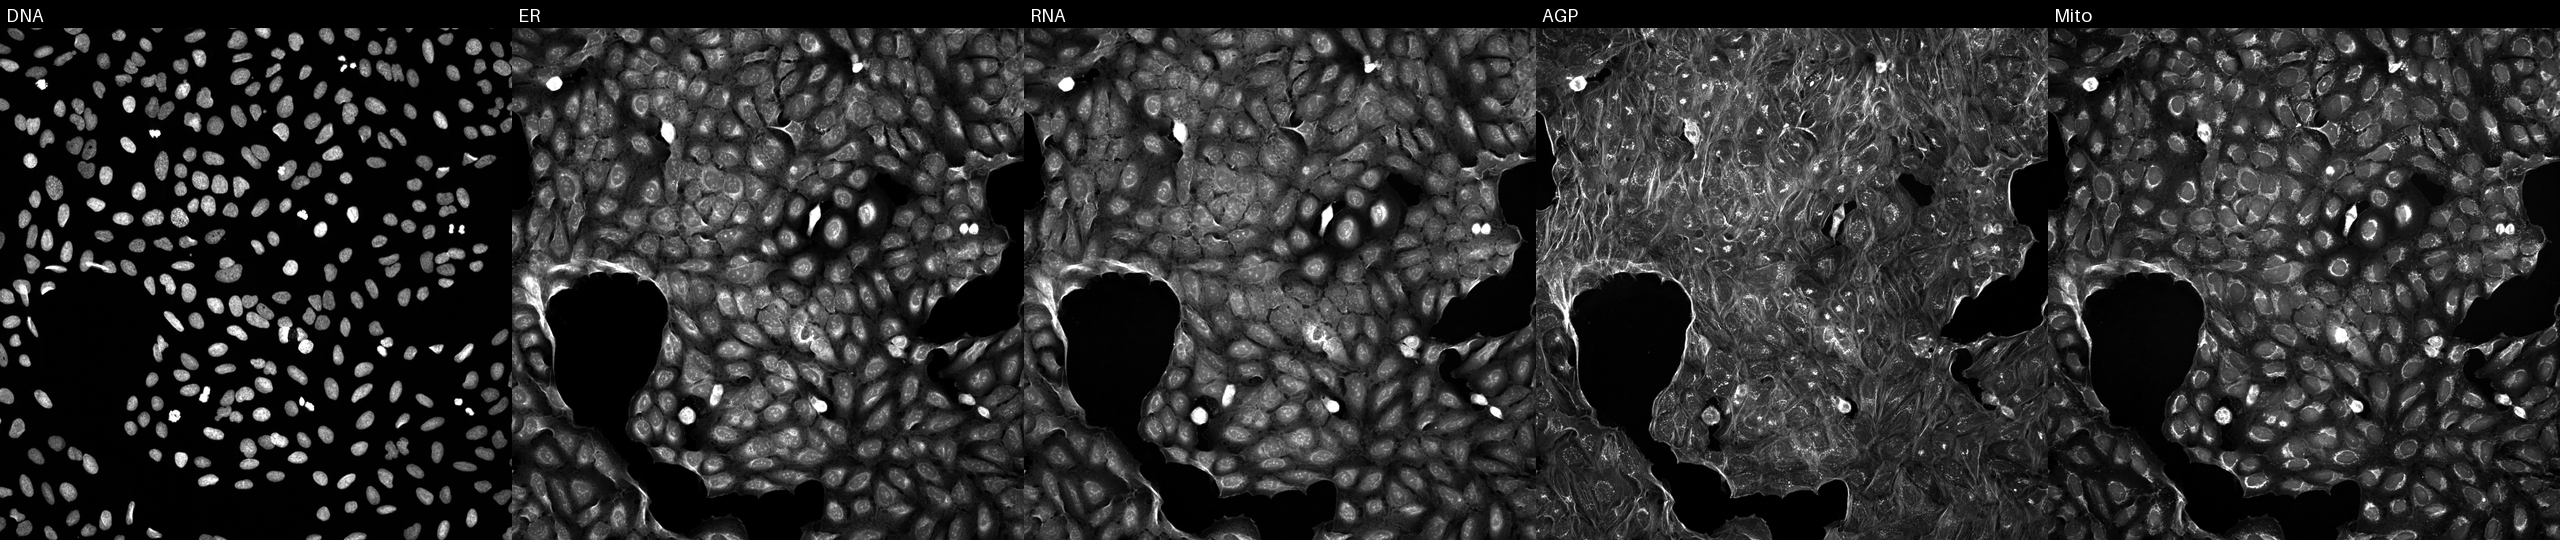
High-content fluorescence microscopy (Cell Painting). Cell line: U2OS. Perturbation: treated with DMSO vehicle only (negative control). Panels show, left to right, DNA, ER, RNA, AGP, and Mito.